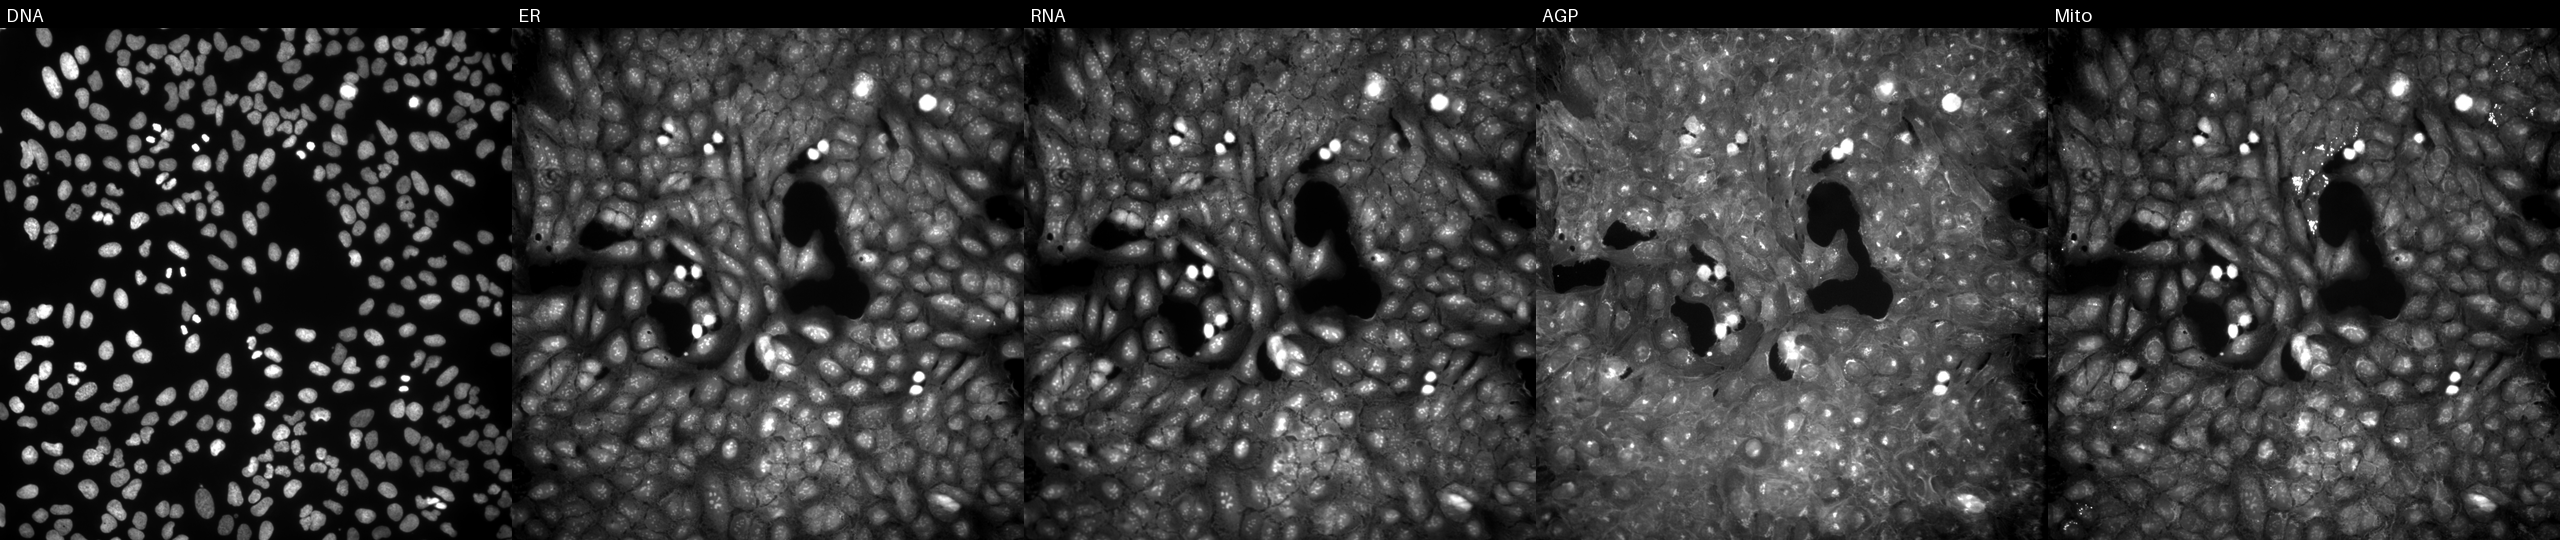
This image strip shows the five Cell Painting channels for a single field of U2OS cells perturbed with a small-molecule compound [SMILES: COc1ccc(CCN(C)c2cc(O)n(-c3ccccc3)c2O)cc1OC] (JUMP id JCP2022_044645). The five panels, left to right, show Hoechst 33342, concanavalin A, SYTO 14, phalloidin and WGA, MitoTracker.